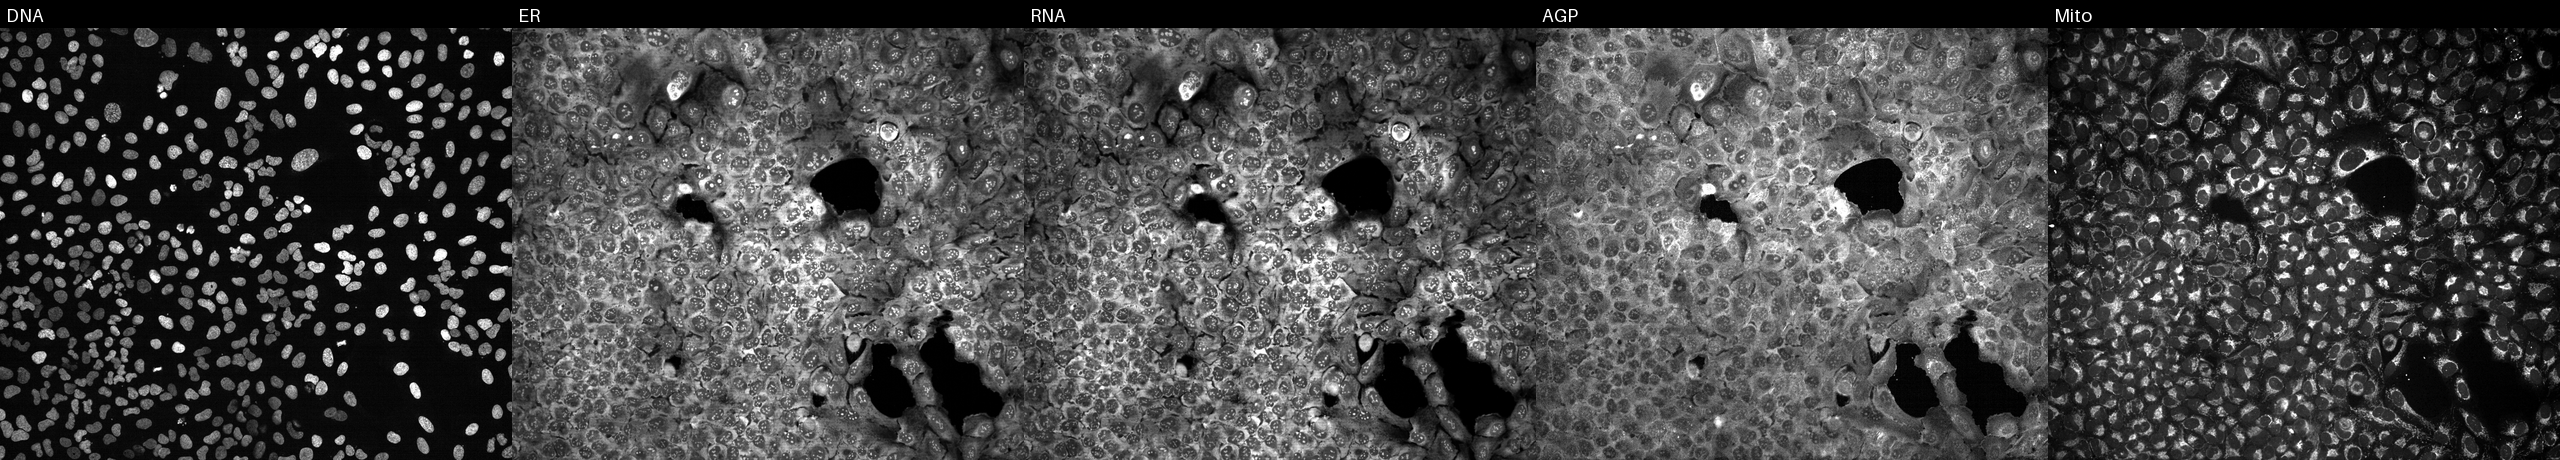
U2OS cells, Cell Painting assay, with TLR5 knocked out by CRISPR. From left to right: DNA, ER, RNA, AGP, and Mito. Each panel is percentile-stretched 16-bit fluorescence.